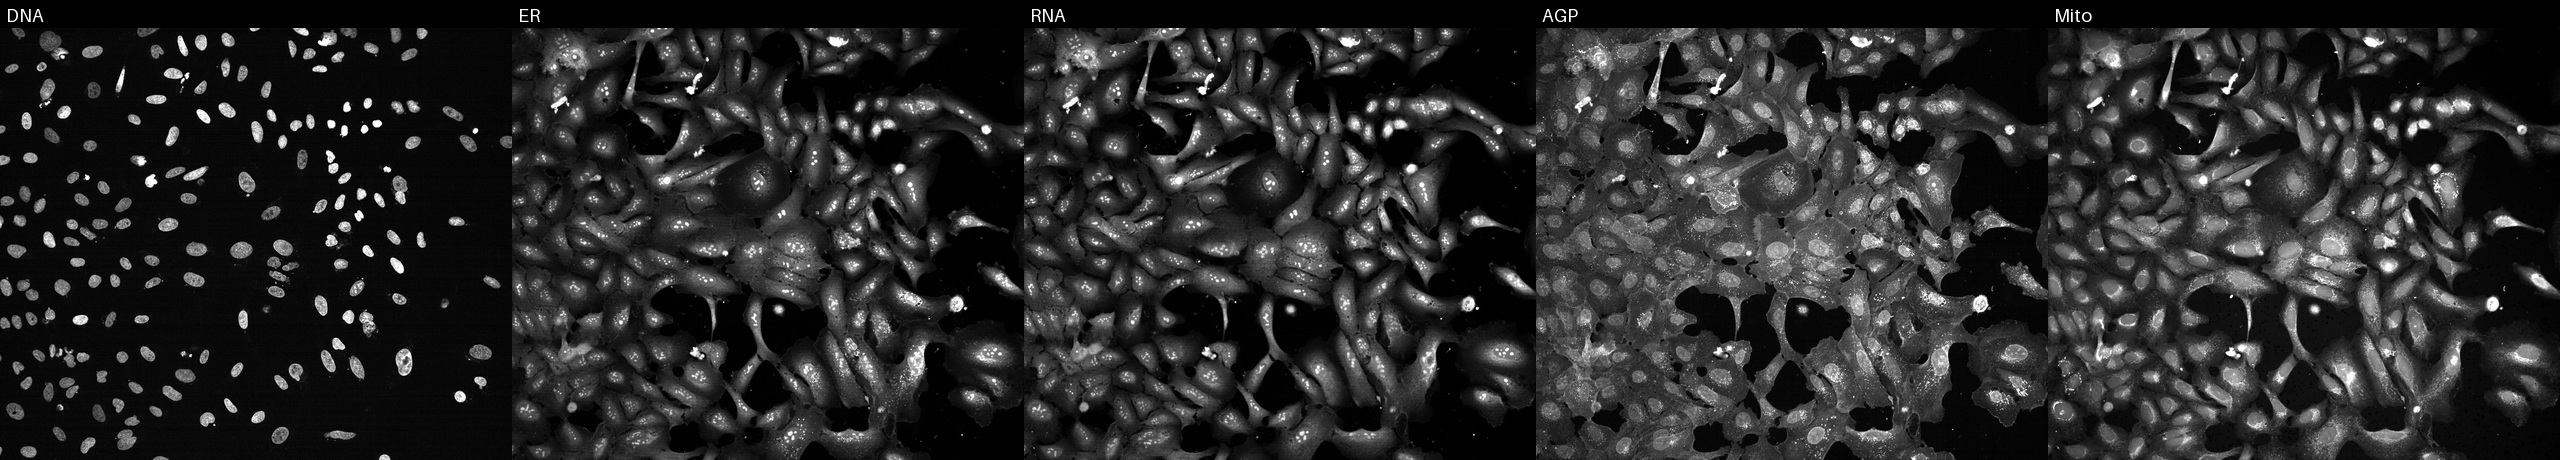
Five-channel Cell Painting image of U2OS cells with SPNS1 knocked out by CRISPR (JUMP id JCP2022_806743). Panels show, left to right, DNA, ER, RNA, AGP, and Mito.